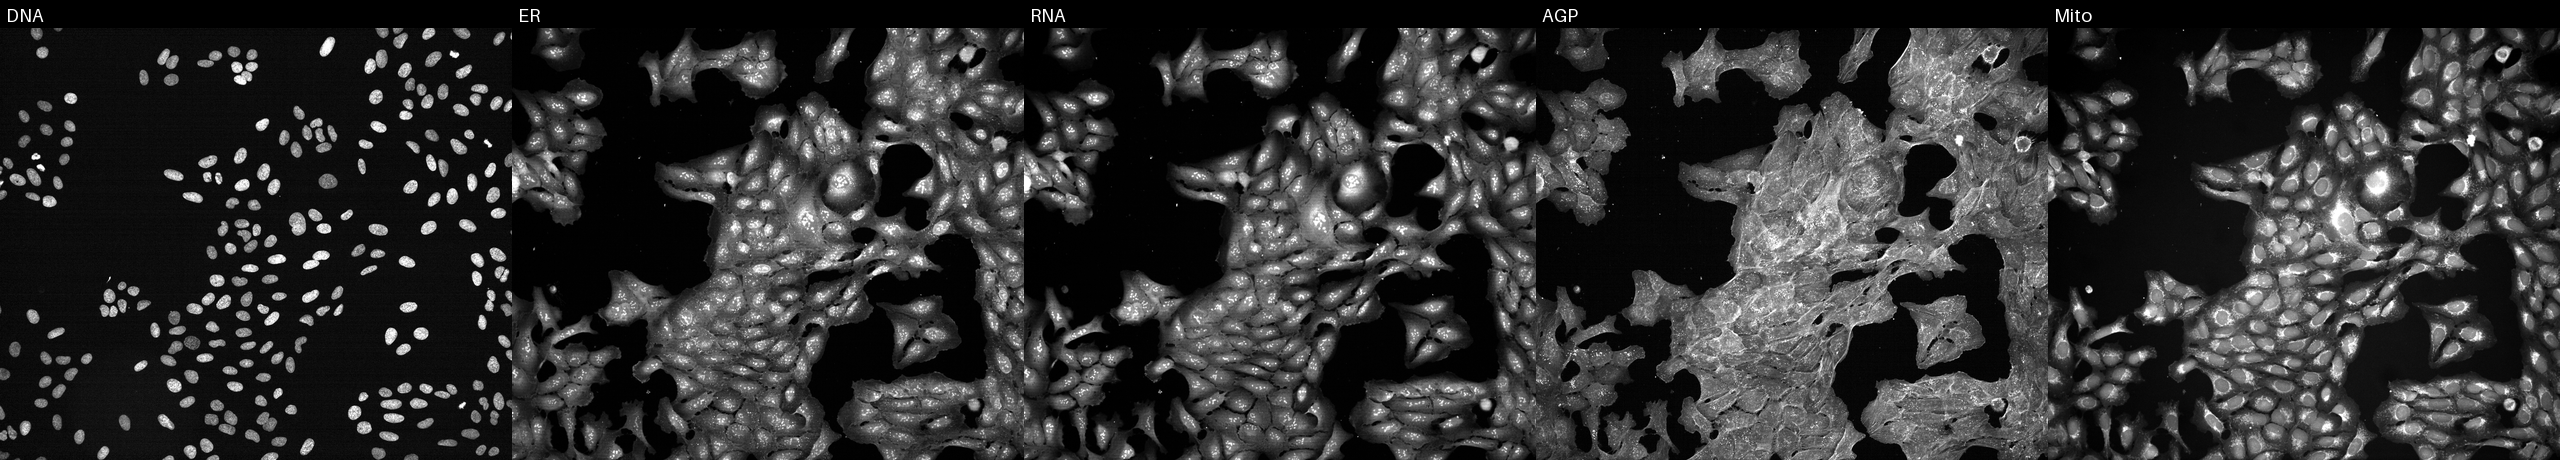
High-content fluorescence microscopy (Cell Painting). Cell line: U2OS. Perturbation: perturbed with a small-molecule compound (InChIKey PIWKPBJCKXDKJR-UHFFFAOYSA-N). The five panels, left to right, show DNA (nuclei); ER (endoplasmic reticulum); RNA (nucleoli and cytoplasmic RNA); AGP (actin cytoskeleton, Golgi, and plasma membrane); Mito (mitochondria). Source 7, plate CP2-SC1-25, well K16.